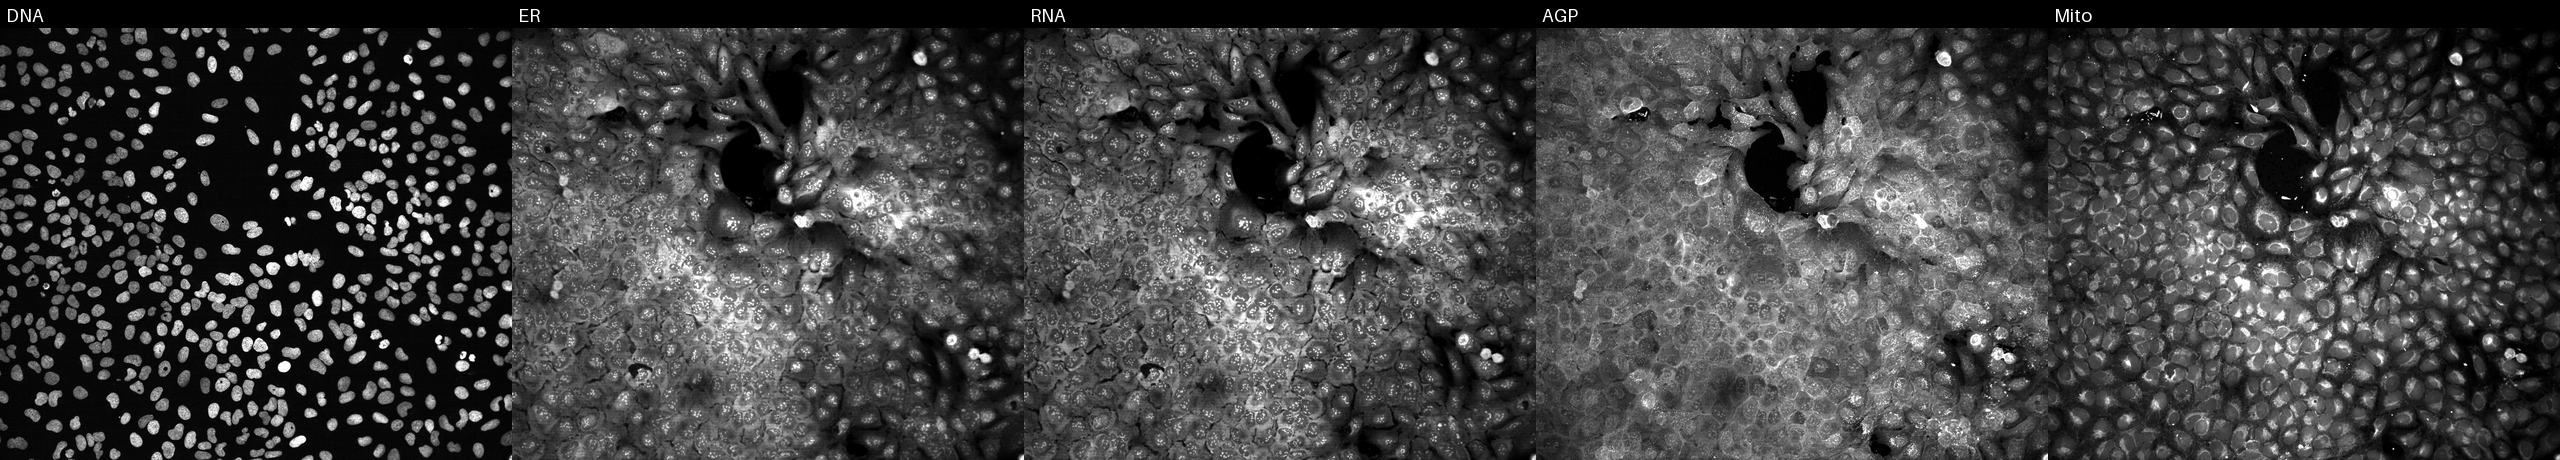
The five panels, left to right, show DNA, ER, RNA, AGP, and Mito. U2OS osteosarcoma cells treated with DMSO vehicle only (negative control) (JUMP id JCP2022_033924). Cell Painting assay, JUMP-CP dataset.